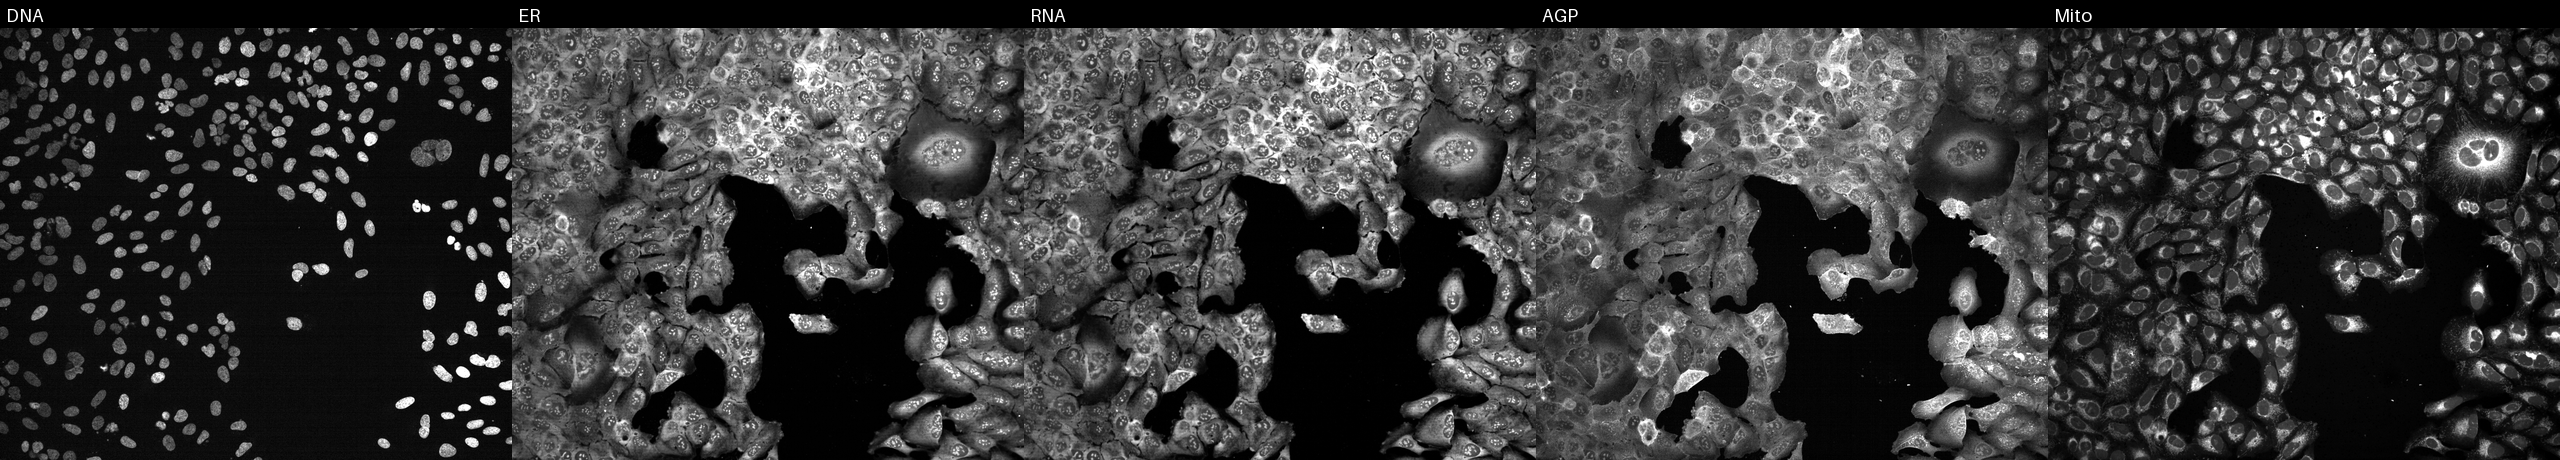
Five-channel Cell Painting image of U2OS cells with LOX knocked out by CRISPR (JUMP id JCP2022_803876). Panels show, left to right, DNA (nuclei); ER (endoplasmic reticulum); RNA (nucleoli and cytoplasmic RNA); AGP (actin cytoskeleton, Golgi, and plasma membrane); Mito (mitochondria).